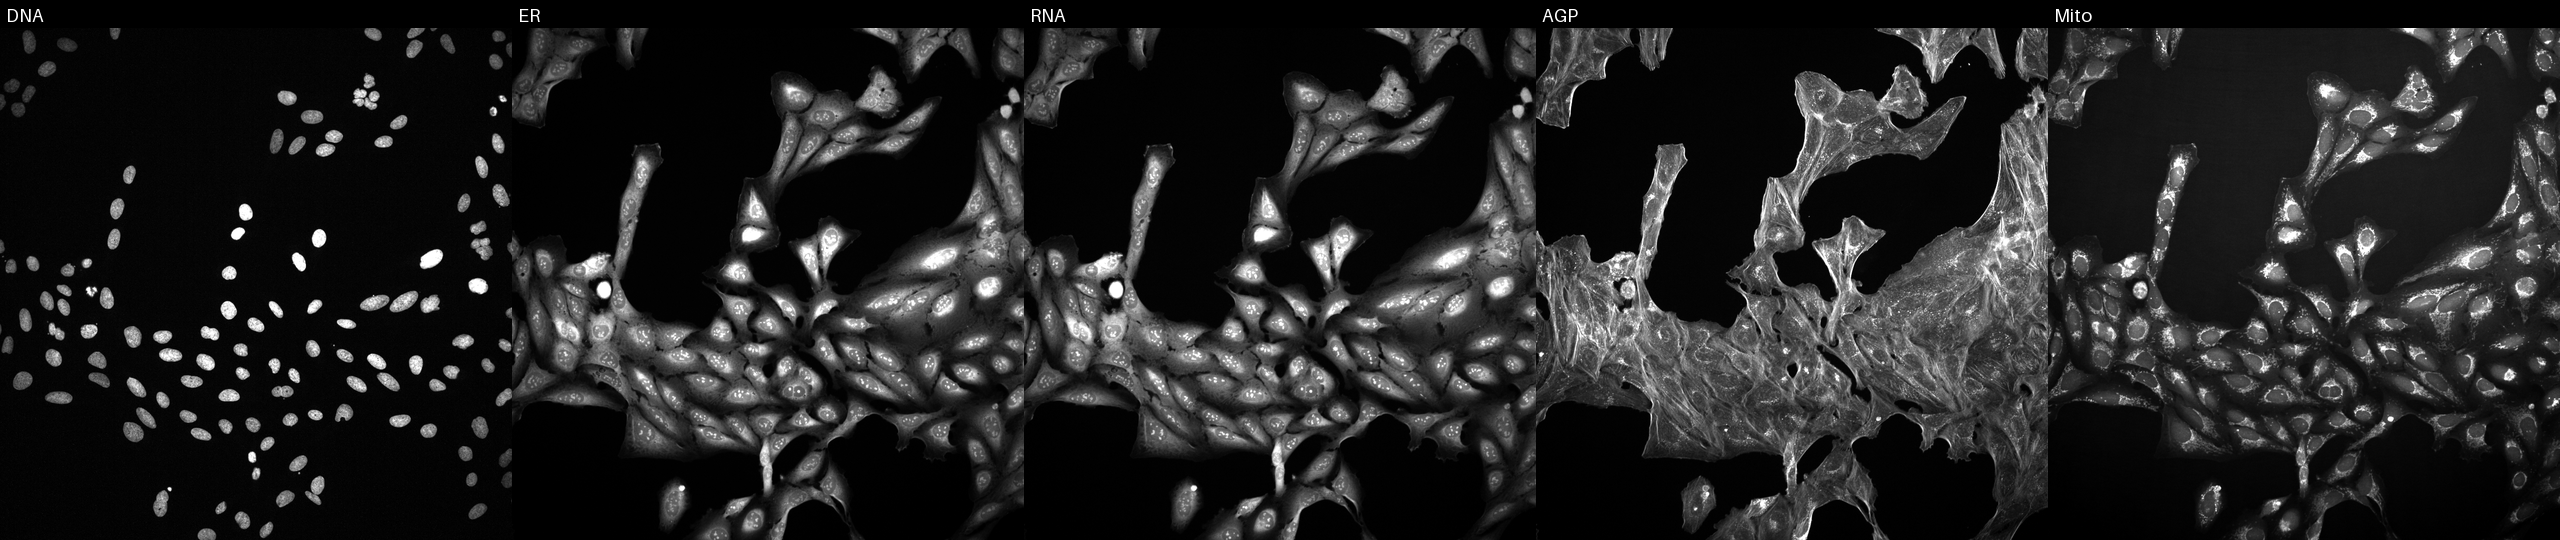
The five panels, left to right, show Hoechst 33342, concanavalin A, SYTO 14, phalloidin and WGA, MitoTracker. U2OS osteosarcoma cells perturbed with a small-molecule compound (InChIKey ZQPXNYLXYNRFNP-UHFFFAOYSA-N) [SMILES: O=[N+]([O-])c1ccc2[nH]c(COCc3nc4cc([N+](=O)[O-])ccc4[nH]3)nc2c1]. Cell Painting assay, JUMP-CP dataset.